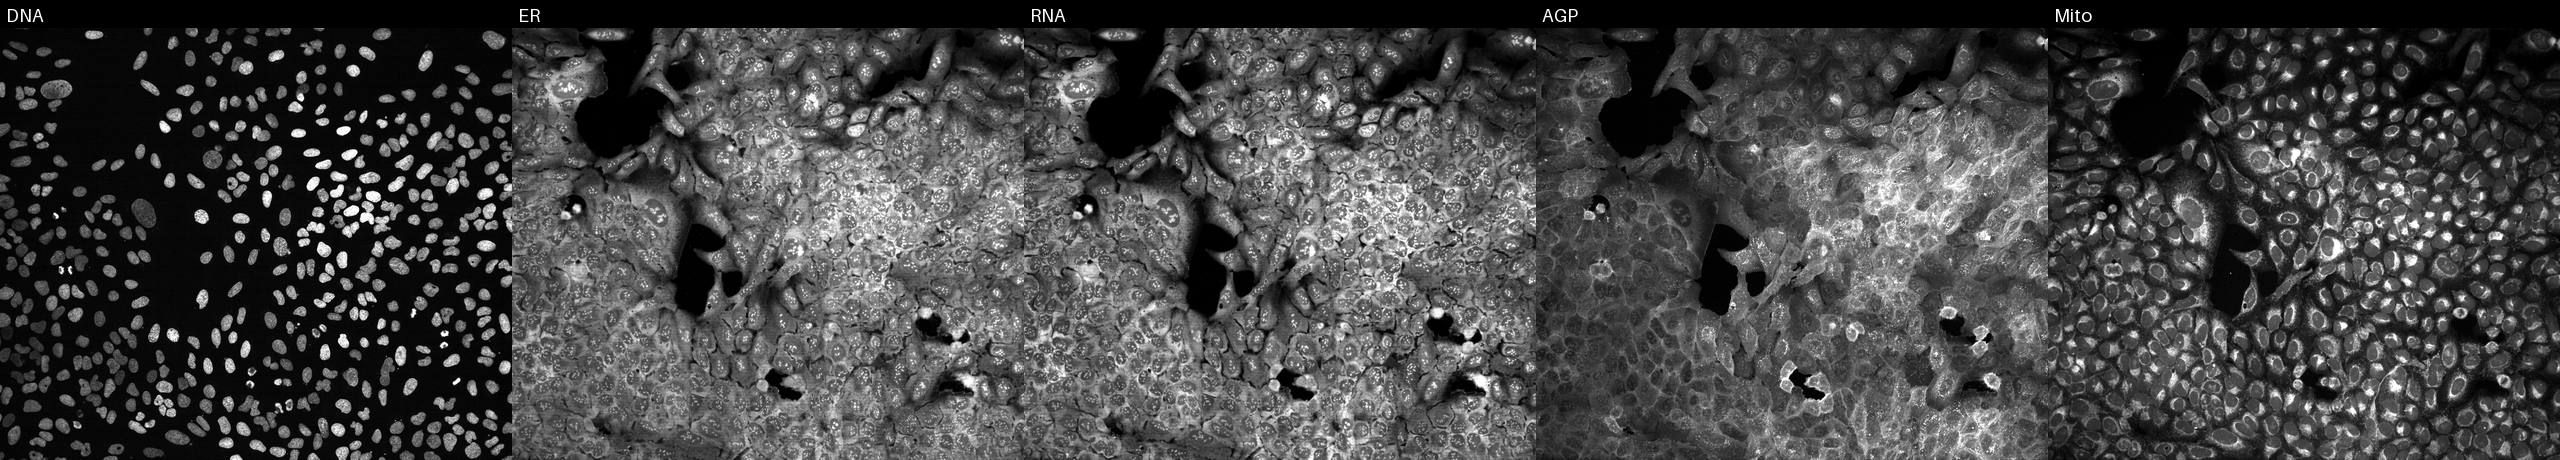
JUMP Cell Painting — CRISPR plate. U2OS cells with PLAT knocked out by CRISPR (JUMP id JCP2022_805238). From left to right: DNA, ER, RNA, AGP, and Mito. Source 13, plate CP-CC9-R6-19, well K07.